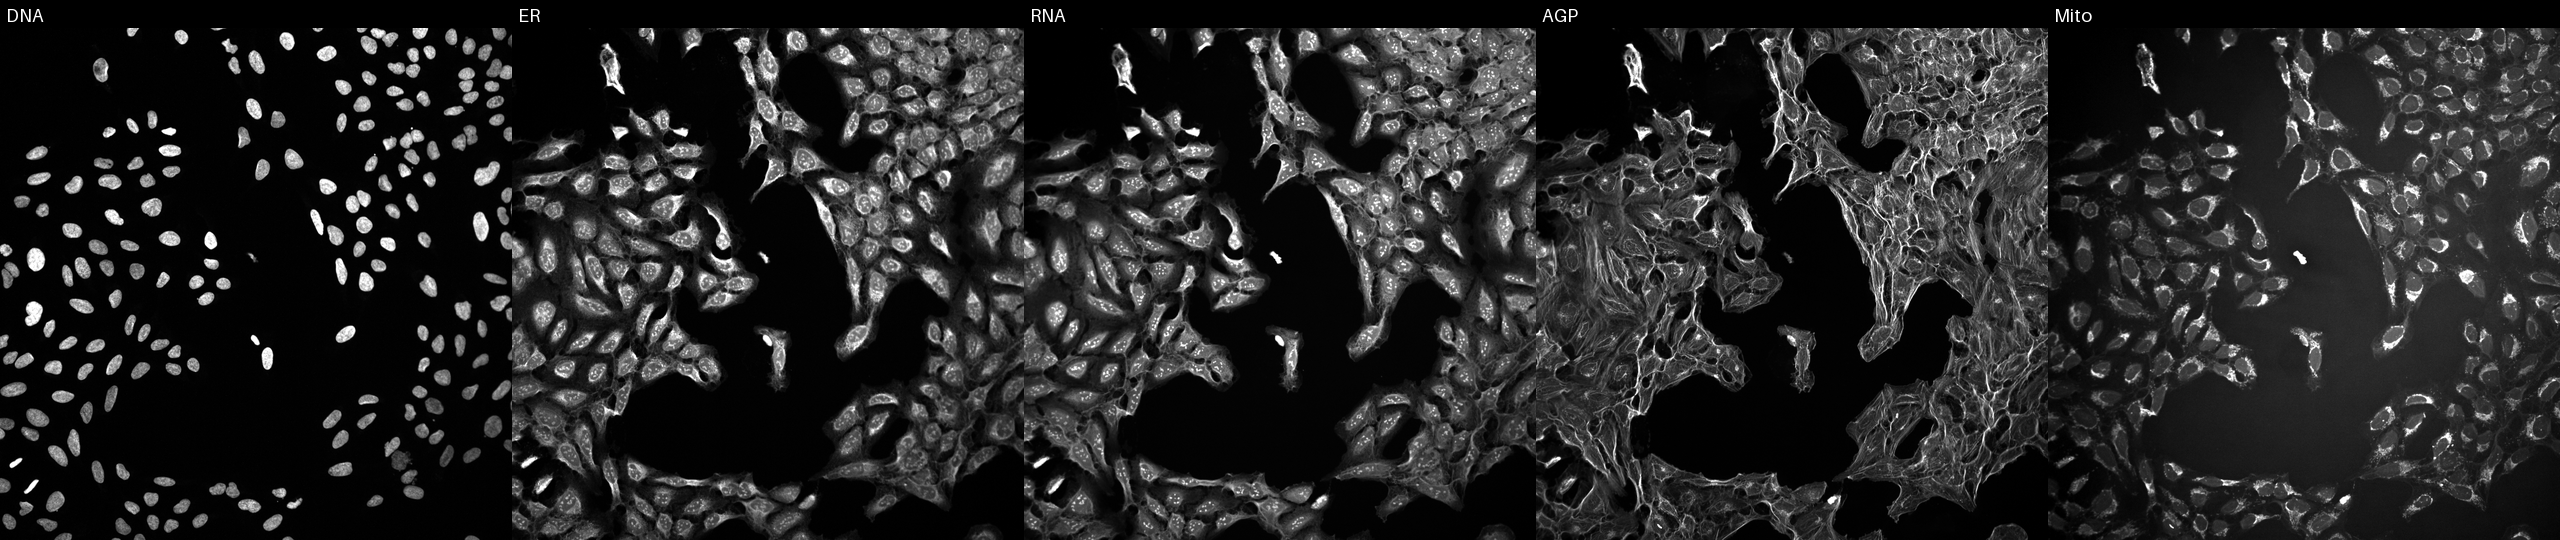
The five panels, left to right, show Hoechst 33342, concanavalin A, SYTO 14, phalloidin and WGA, MitoTracker. U2OS osteosarcoma cells treated with a small-molecule compound (InChIKey REZGGXNDEMKIQB-UHFFFAOYSA-N) [SMILES: CCCOc1ccccc1-c1nc(=O)c2[nH]nnc2[nH]1] (JUMP id JCP2022_077927). Cell Painting assay, JUMP-CP dataset. Source 10, plate Dest210727-153003, well O17.